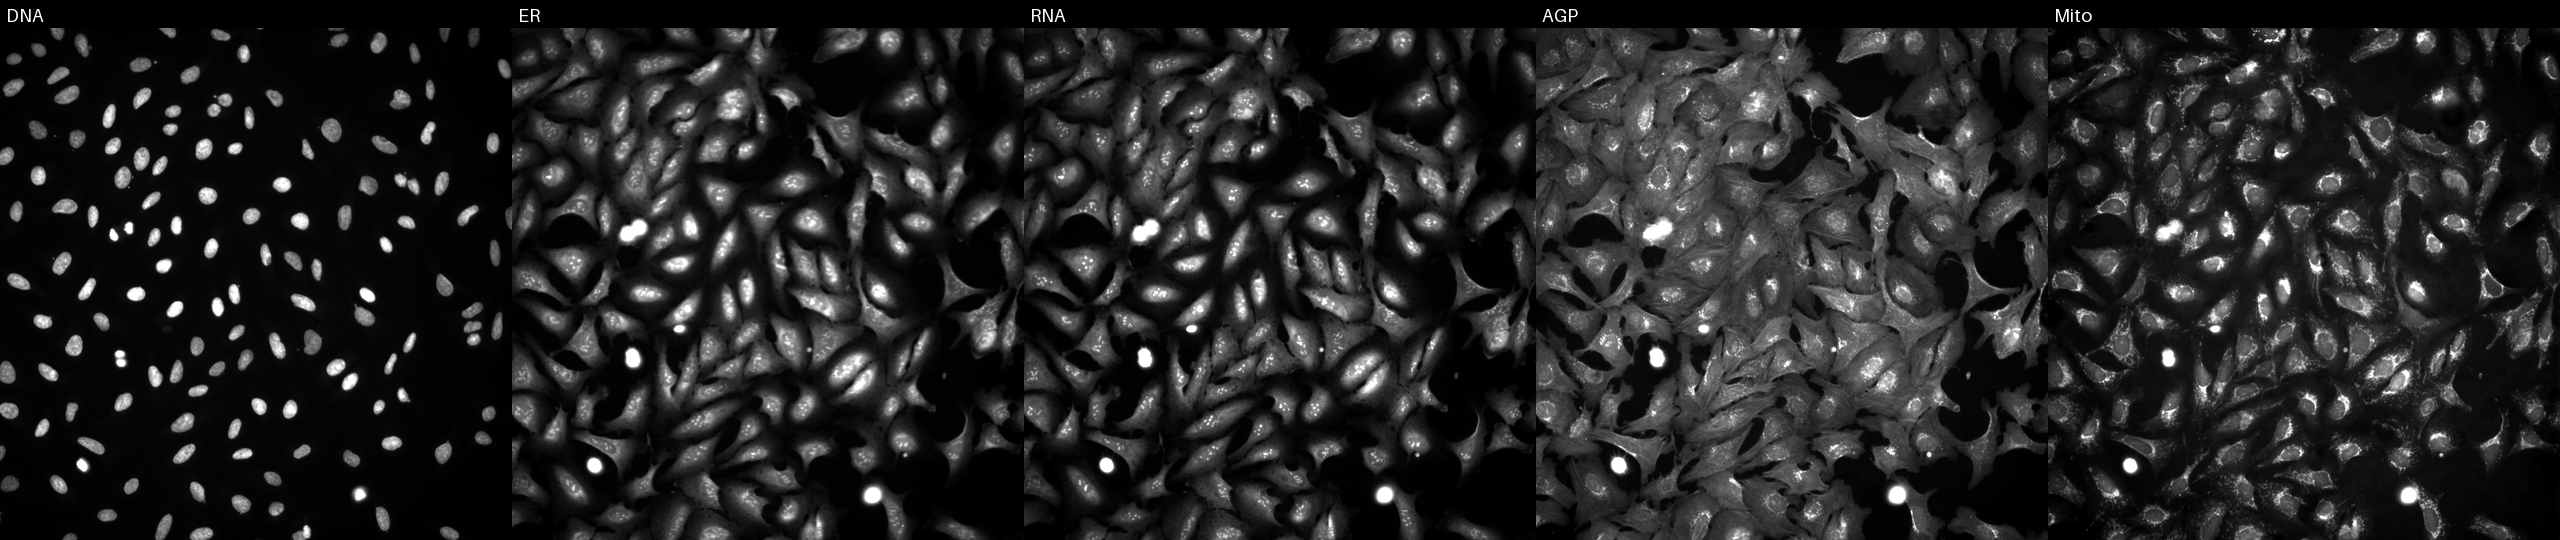
High-content fluorescence microscopy (Cell Painting). Cell line: U2OS. Perturbation: with STK33 overexpressed (ORF). Channels (left→right): DNA (nuclei); ER (endoplasmic reticulum); RNA (nucleoli and cytoplasmic RNA); AGP (actin cytoskeleton, Golgi, and plasma membrane); Mito (mitochondria).